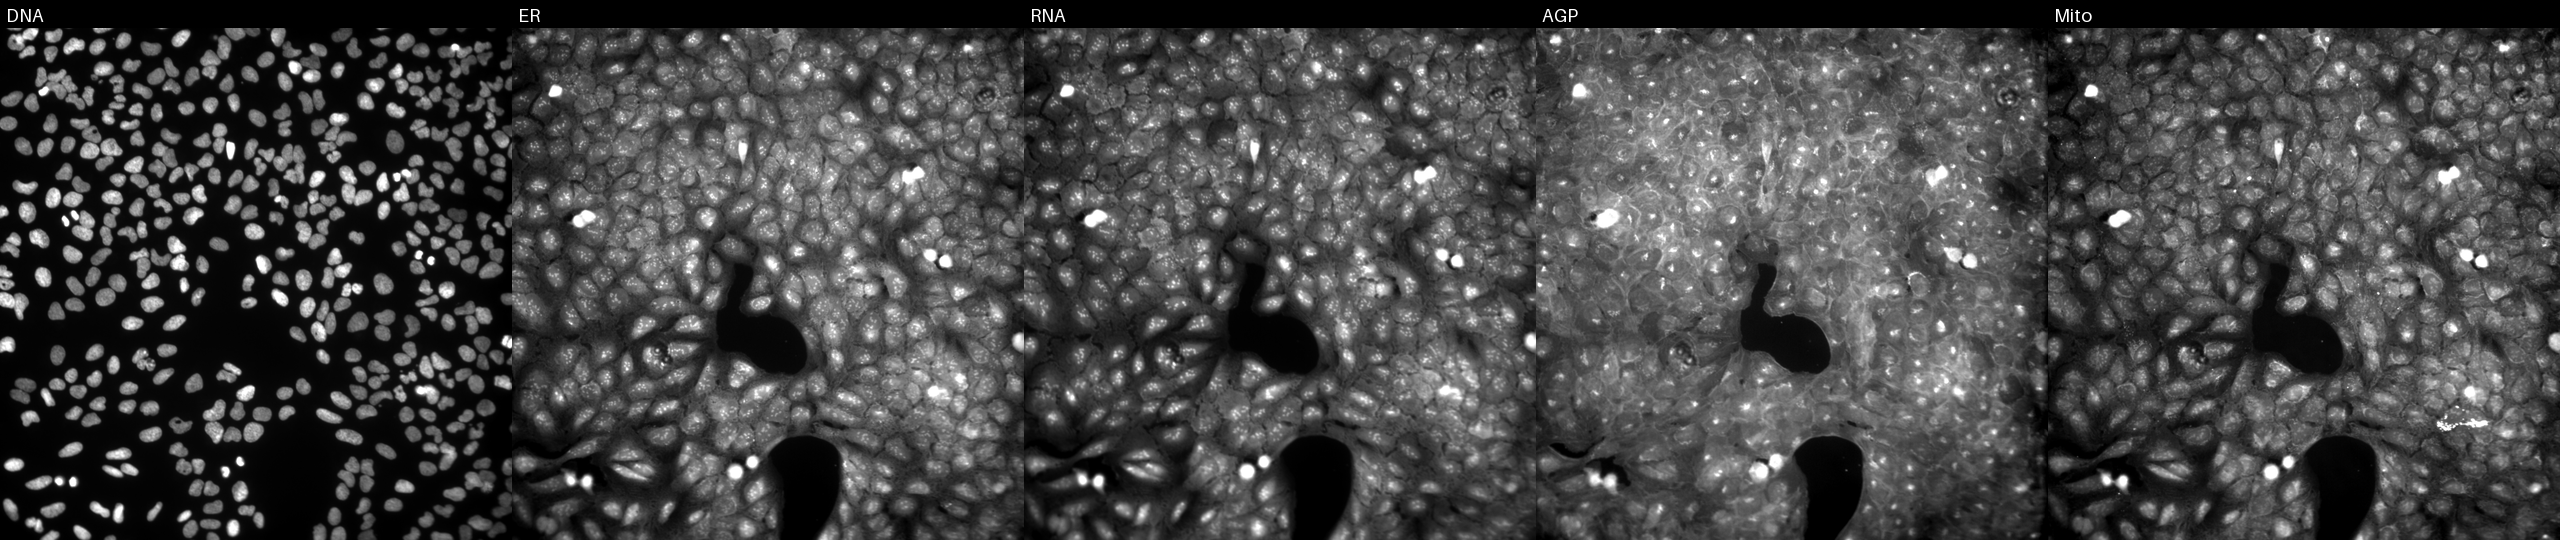
This image strip shows the five Cell Painting channels for a single field of U2OS cells exposed to DMSO alone as a negative control. Panels show, left to right, DNA (nuclei); ER (endoplasmic reticulum); RNA (nucleoli and cytoplasmic RNA); AGP (actin cytoskeleton, Golgi, and plasma membrane); Mito (mitochondria).